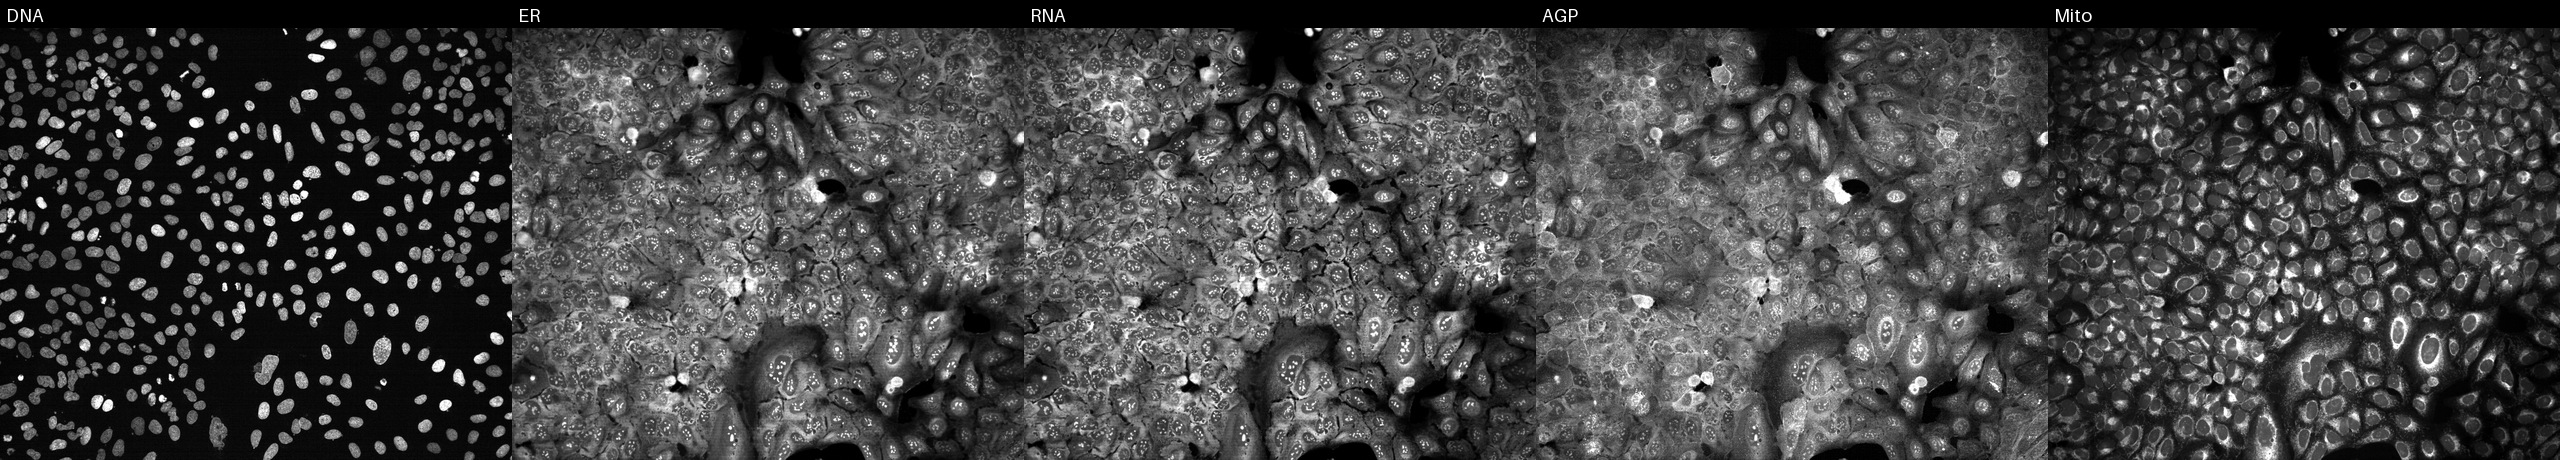
U2OS cells, Cell Painting assay, with CYP7B1 knocked out by CRISPR. From left to right: Hoechst 33342, concanavalin A, SYTO 14, phalloidin and WGA, MitoTracker. Each panel is percentile-stretched 16-bit fluorescence.